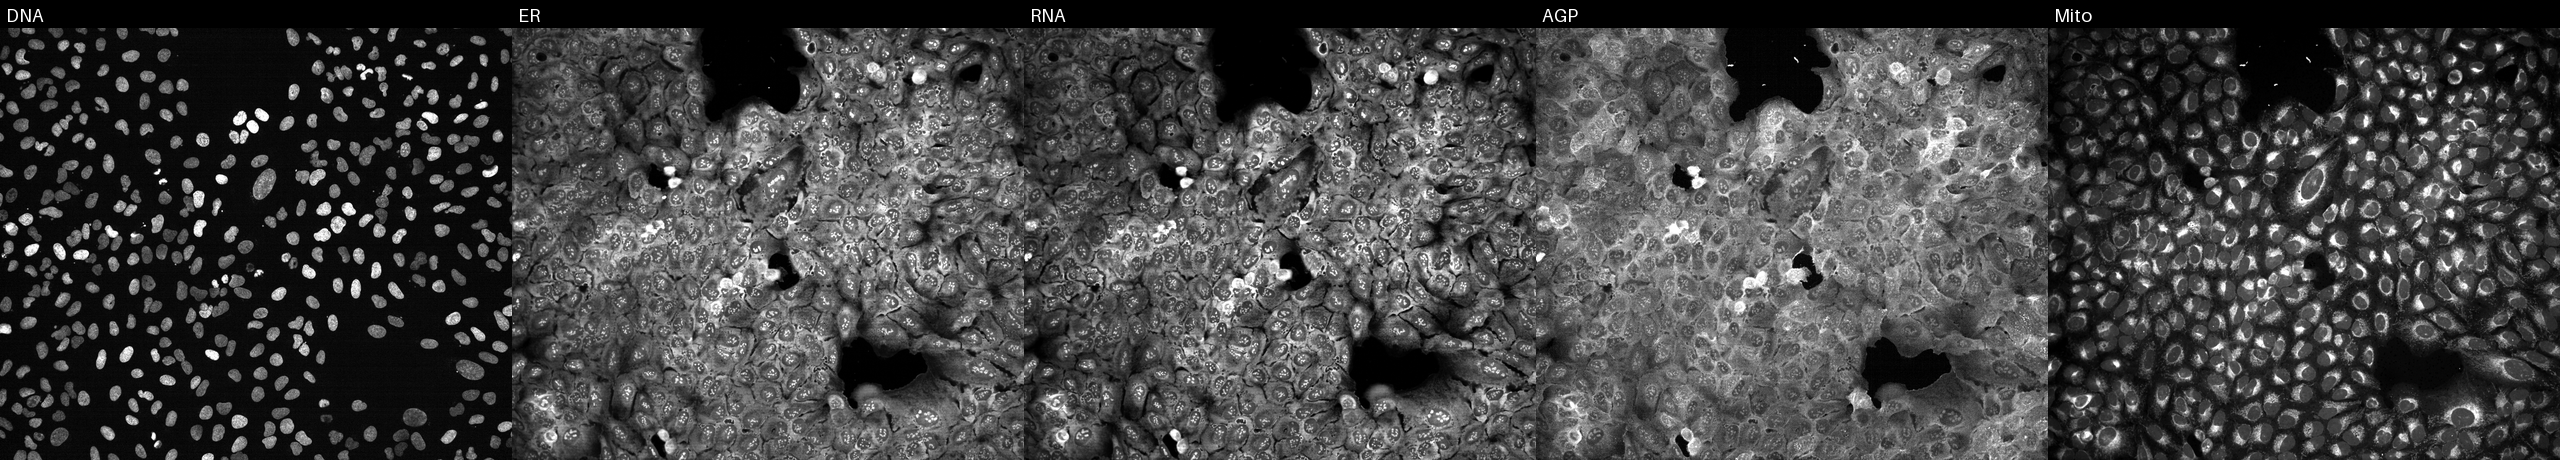
U2OS cells, Cell Painting assay, with ITGA5 knocked out by CRISPR (JUMP id JCP2022_803489). Channels (left→right): Hoechst 33342, concanavalin A, SYTO 14, phalloidin and WGA, MitoTracker. Each panel is percentile-stretched 16-bit fluorescence.